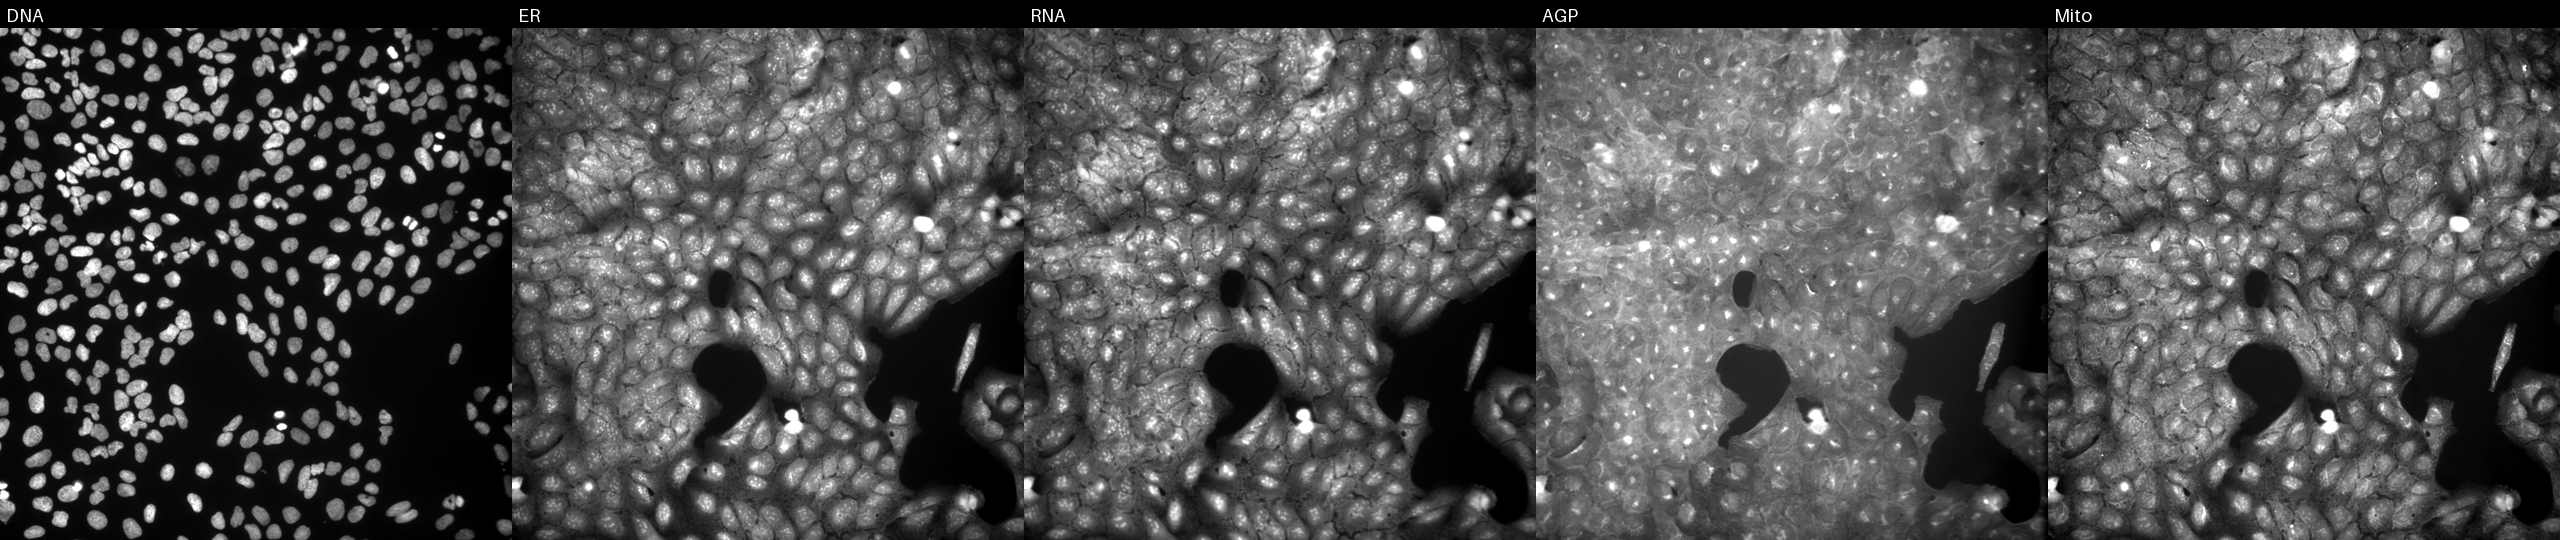
Five-channel Cell Painting image of U2OS cells treated with a small-molecule compound (InChIKey YDGDUFZDKHMJPB-UHFFFAOYSA-N). From left to right: Hoechst 33342, concanavalin A, SYTO 14, phalloidin and WGA, MitoTracker. Source 9, plate GR00003382, well I35.